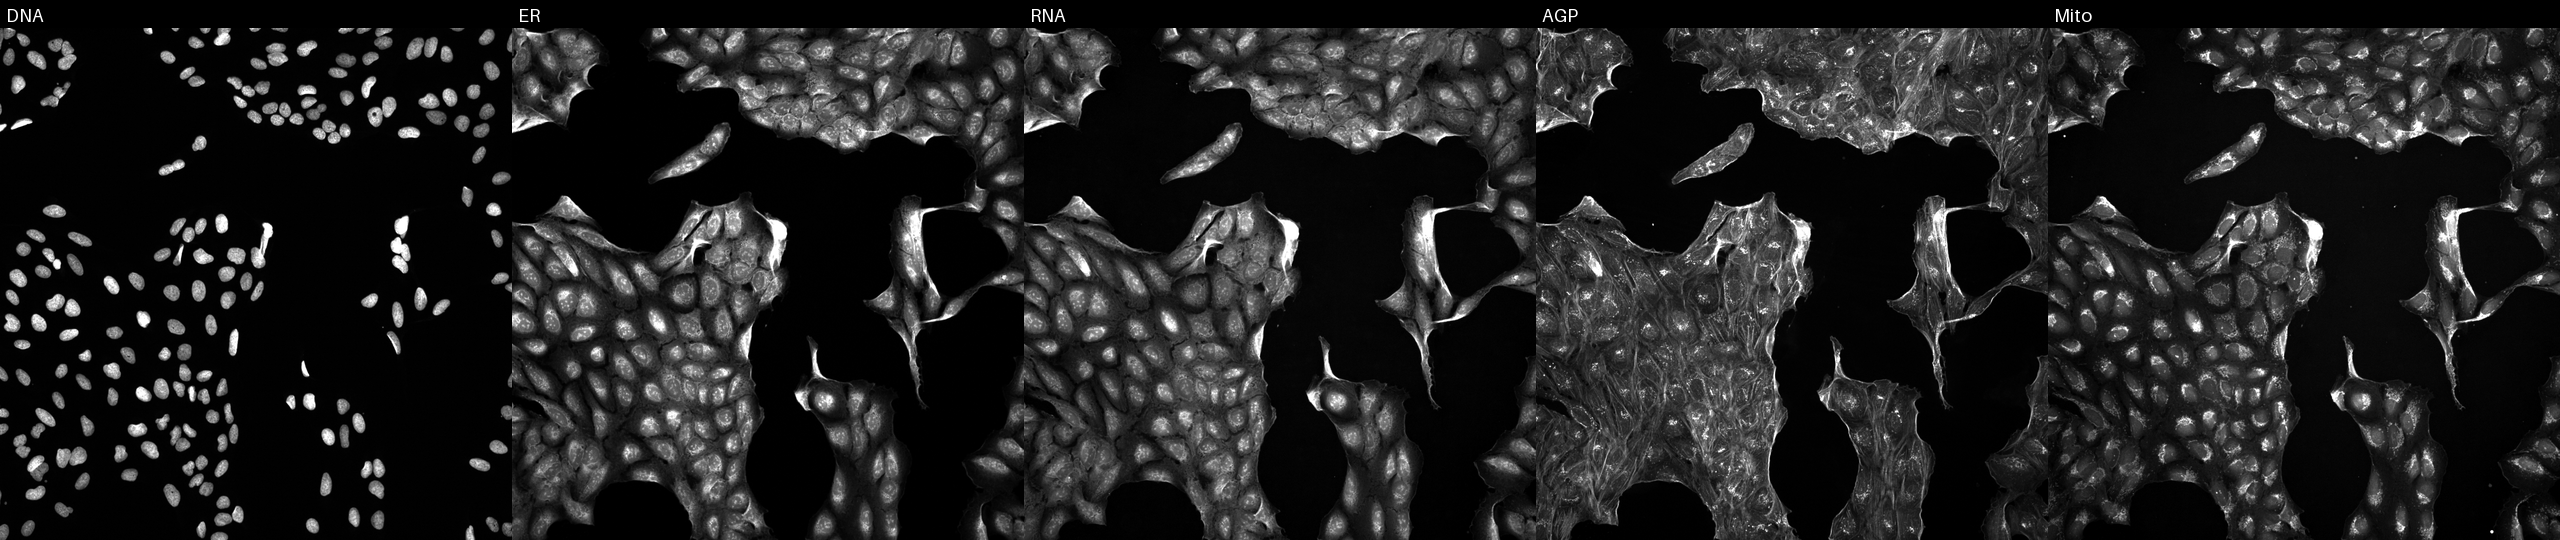
U2OS cells, Cell Painting assay, perturbed with a small-molecule compound (JUMP id JCP2022_113710). From left to right: DNA (nuclei); ER (endoplasmic reticulum); RNA (nucleoli and cytoplasmic RNA); AGP (actin cytoskeleton, Golgi, and plasma membrane); Mito (mitochondria). Each panel is percentile-stretched 16-bit fluorescence. Source 5, plate ACPJUM051, well C18.